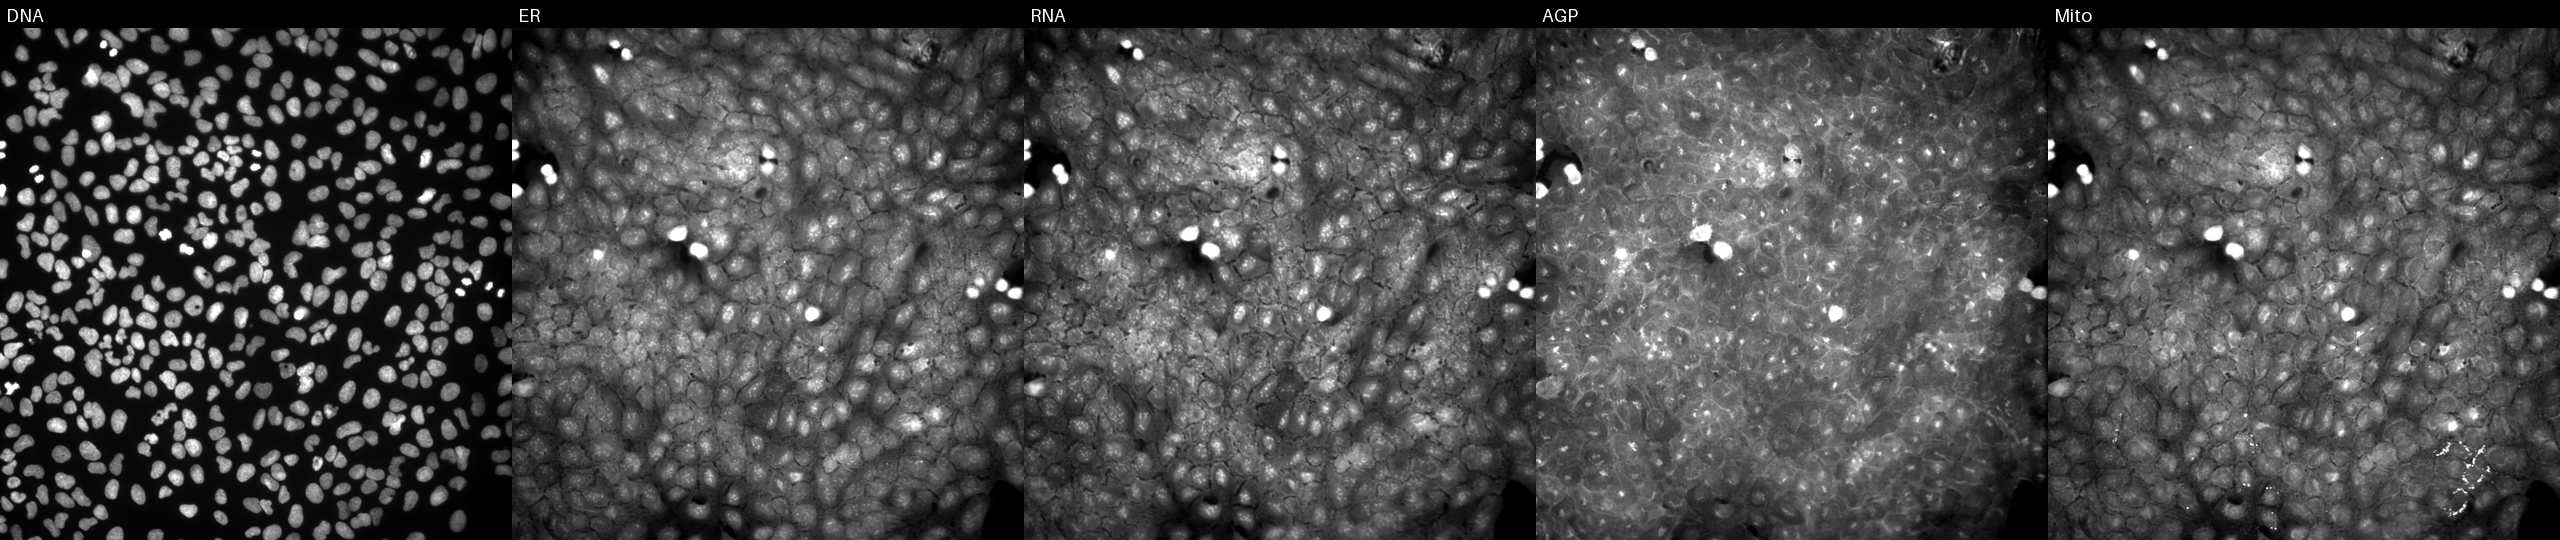
JUMP Cell Painting — COMPOUND plate. U2OS cells perturbed with a small-molecule compound (InChIKey RMFDFWIUWQZPBH-UHFFFAOYSA-N) [SMILES: Cc1ccc2[nH]c3c(c(=N)c2c1)CCN3c1ccccc1]. Channels (left→right): Hoechst 33342, concanavalin A, SYTO 14, phalloidin and WGA, MitoTracker.